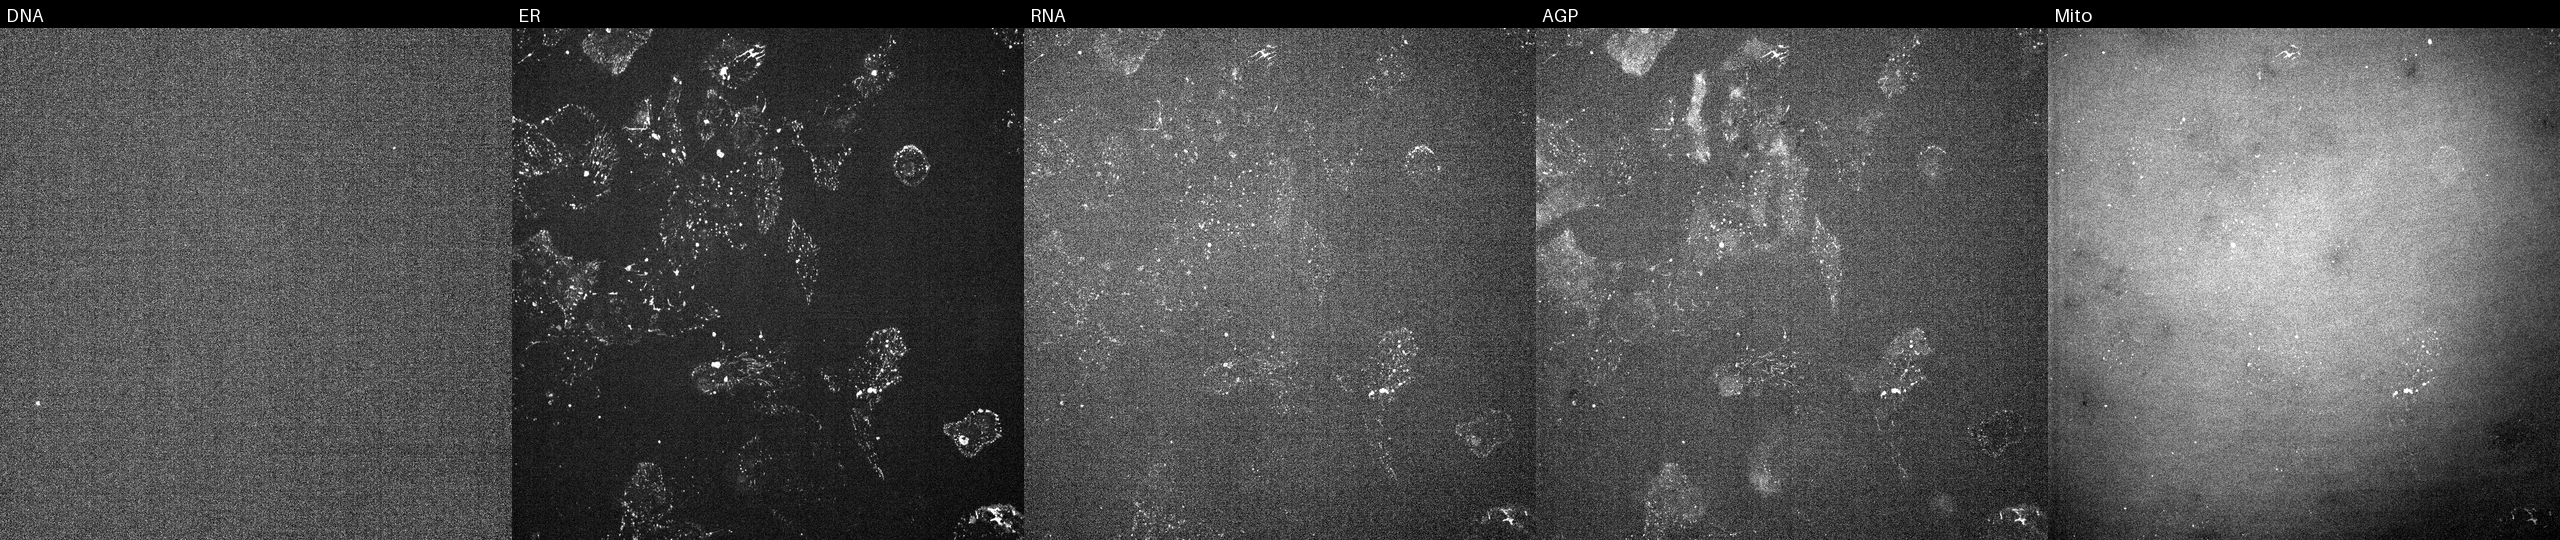
Five-channel Cell Painting image of U2OS cells perturbed with a small-molecule compound. Panels show, left to right, DNA (nuclei); ER (endoplasmic reticulum); RNA (nucleoli and cytoplasmic RNA); AGP (actin cytoskeleton, Golgi, and plasma membrane); Mito (mitochondria).